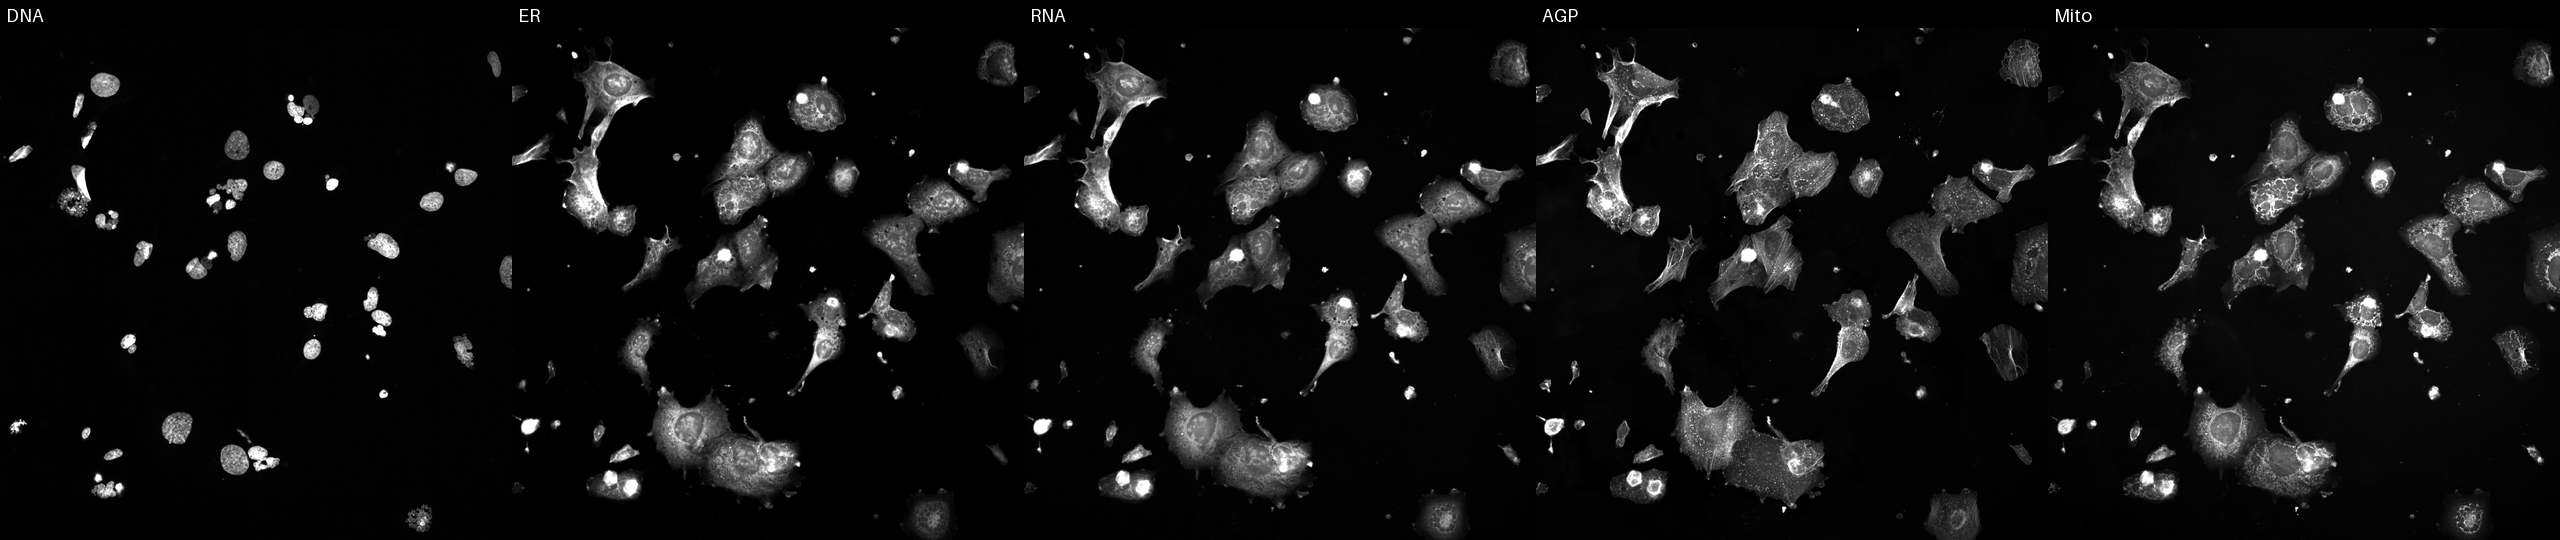
This image strip shows the five Cell Painting channels for a single field of U2OS cells exposed to a small-molecule compound. The five panels, left to right, show Hoechst 33342, concanavalin A, SYTO 14, phalloidin and WGA, MitoTracker.